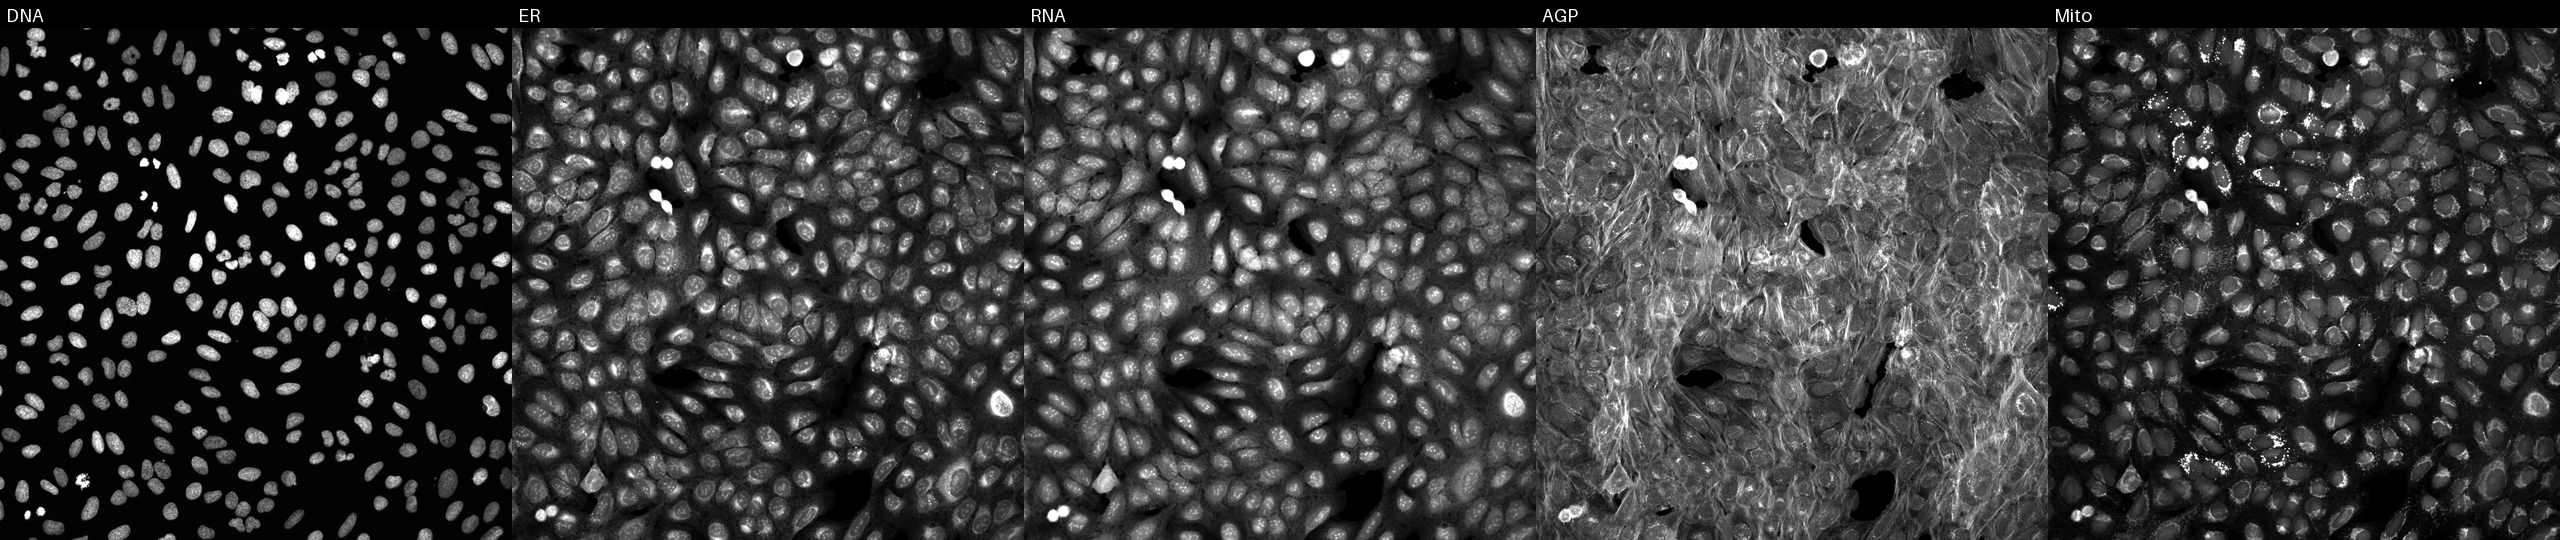
This image strip shows the five Cell Painting channels for a single field of U2OS cells treated with DMSO vehicle only (negative control). The five panels, left to right, show Hoechst 33342, concanavalin A, SYTO 14, phalloidin and WGA, MitoTracker.